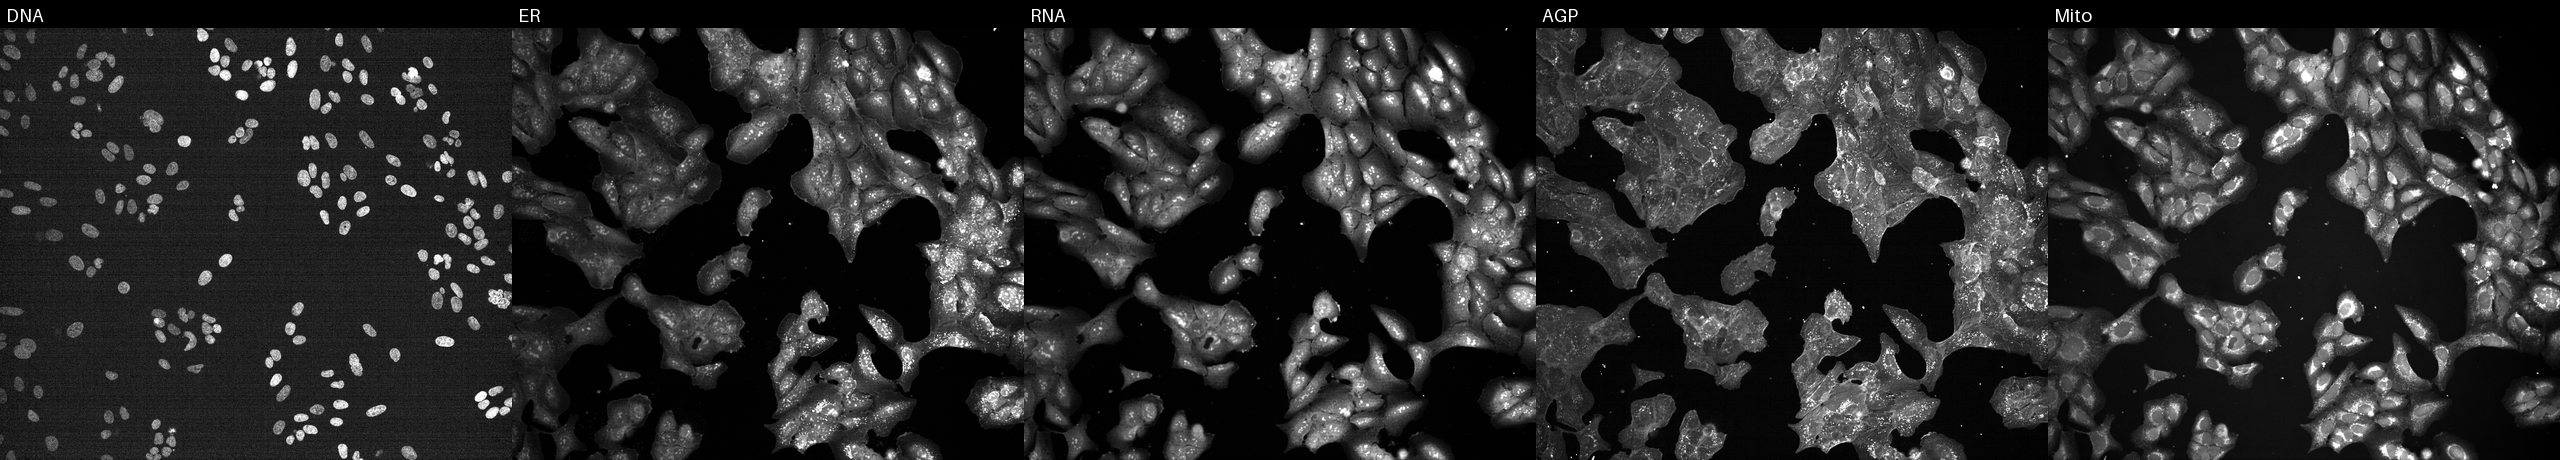
U2OS cells, Cell Painting assay, exposed to a small-molecule compound (InChIKey MAKMQGKJURAJEN-UHFFFAOYSA-N) [SMILES: O=C(NCCCN1CCC2(CC1)OCc1ccccc12)C1CCCN1Cc1ccccc1] (JUMP id JCP2022_052870). Channels (left→right): DNA, ER, RNA, AGP, and Mito. Each panel is percentile-stretched 16-bit fluorescence.